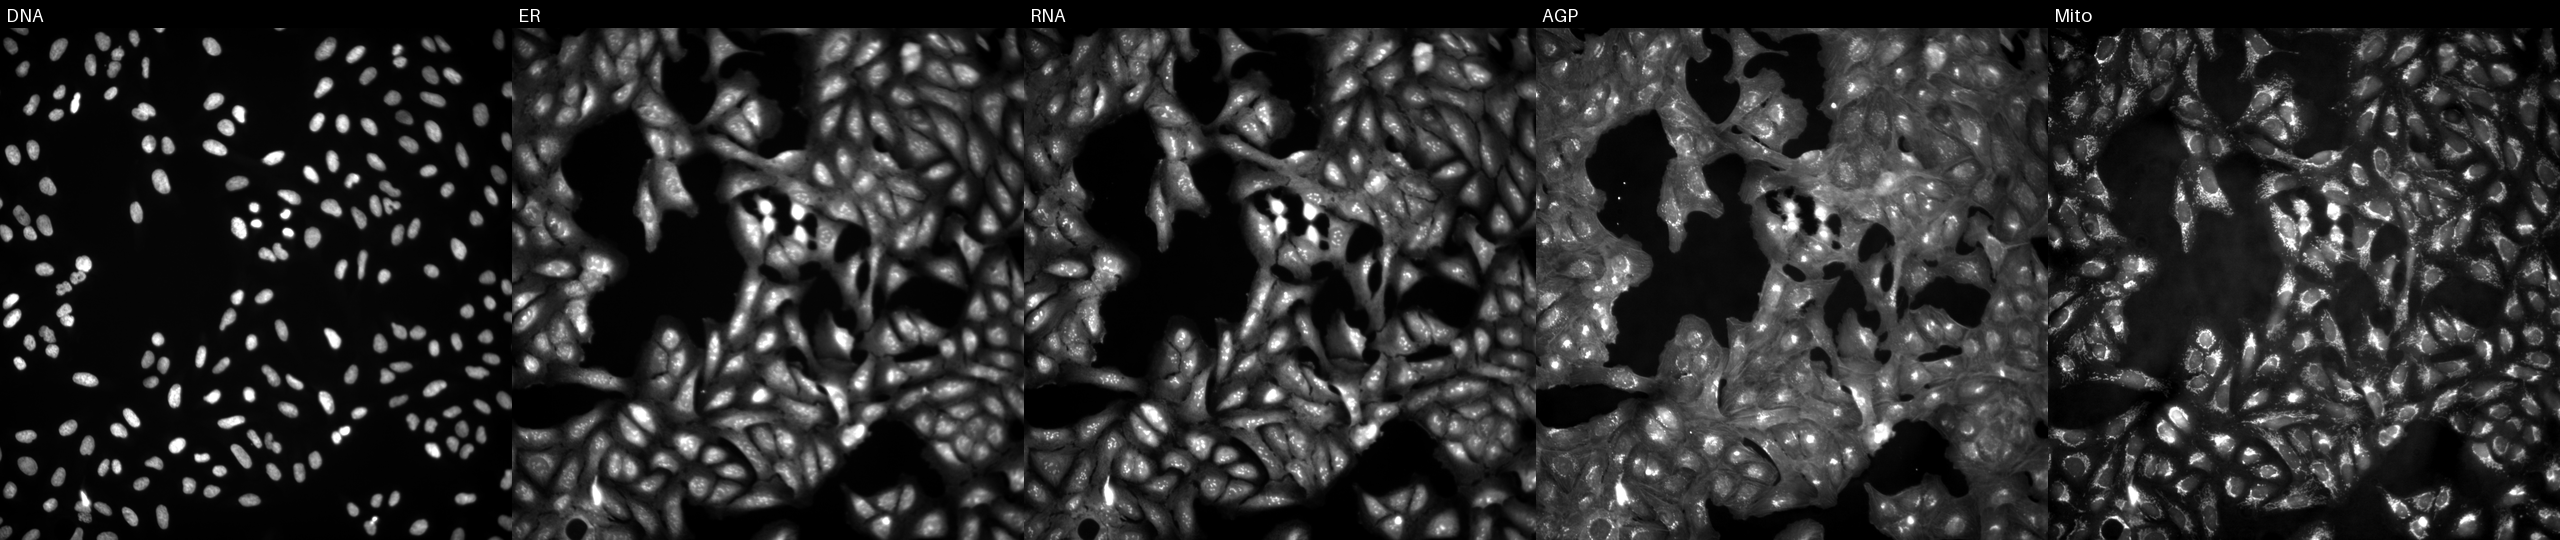
Five-channel Cell Painting image of U2OS cells in an empty control well (no perturbation). Panels show, left to right, DNA, ER, RNA, AGP, and Mito.